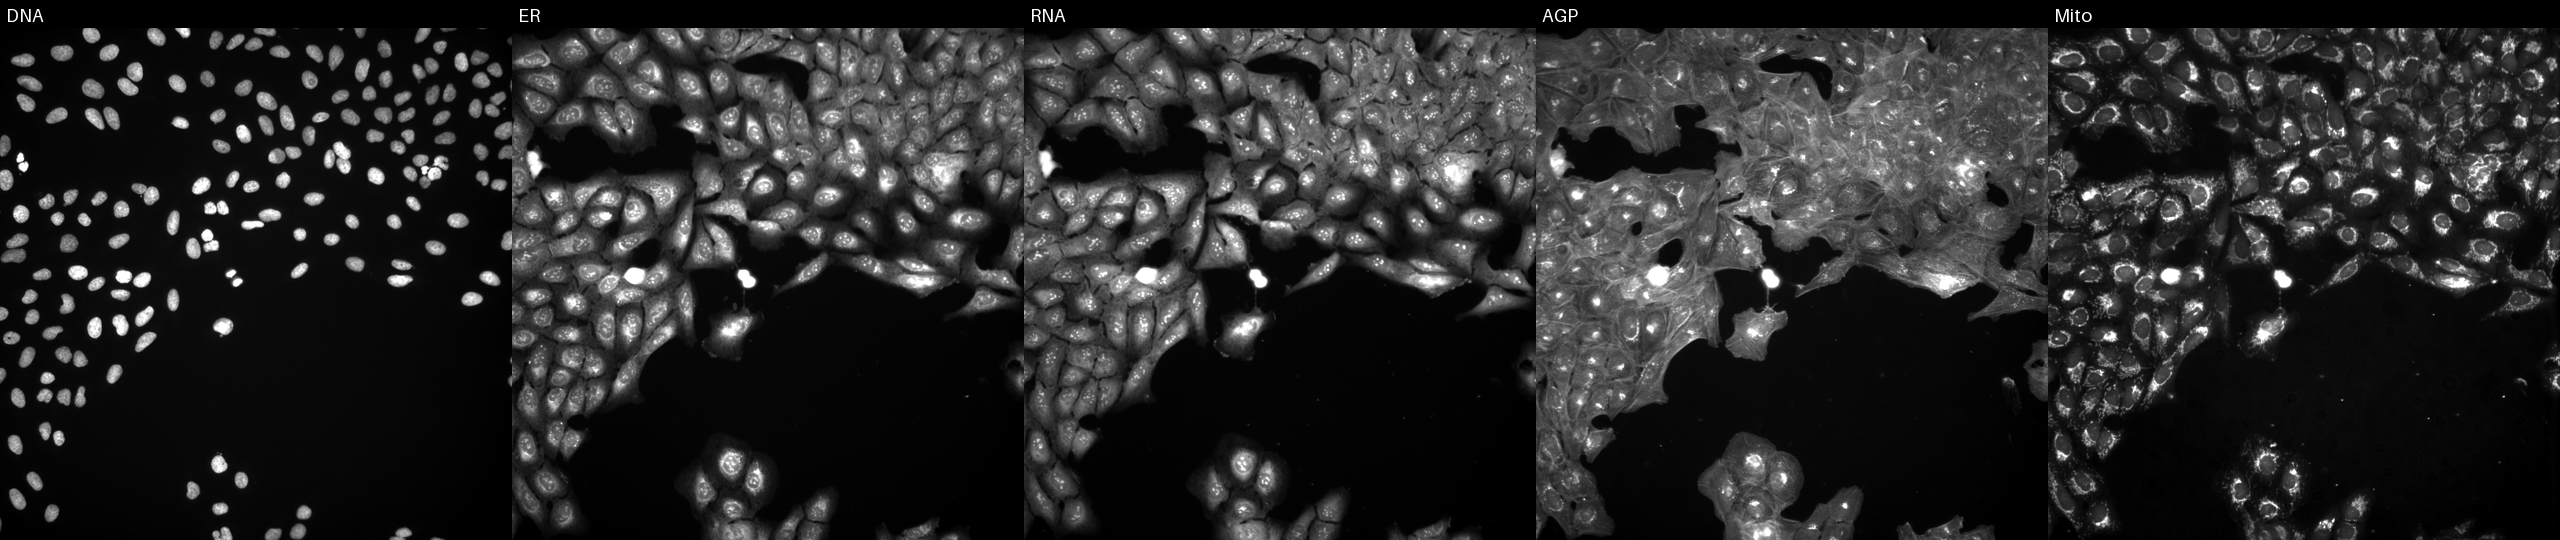
Panels show, left to right, DNA, ER, RNA, AGP, and Mito. U2OS osteosarcoma cells treated with a small-molecule compound. Cell Painting assay, JUMP-CP dataset. Source 3, plate JCPQC052, well B03.